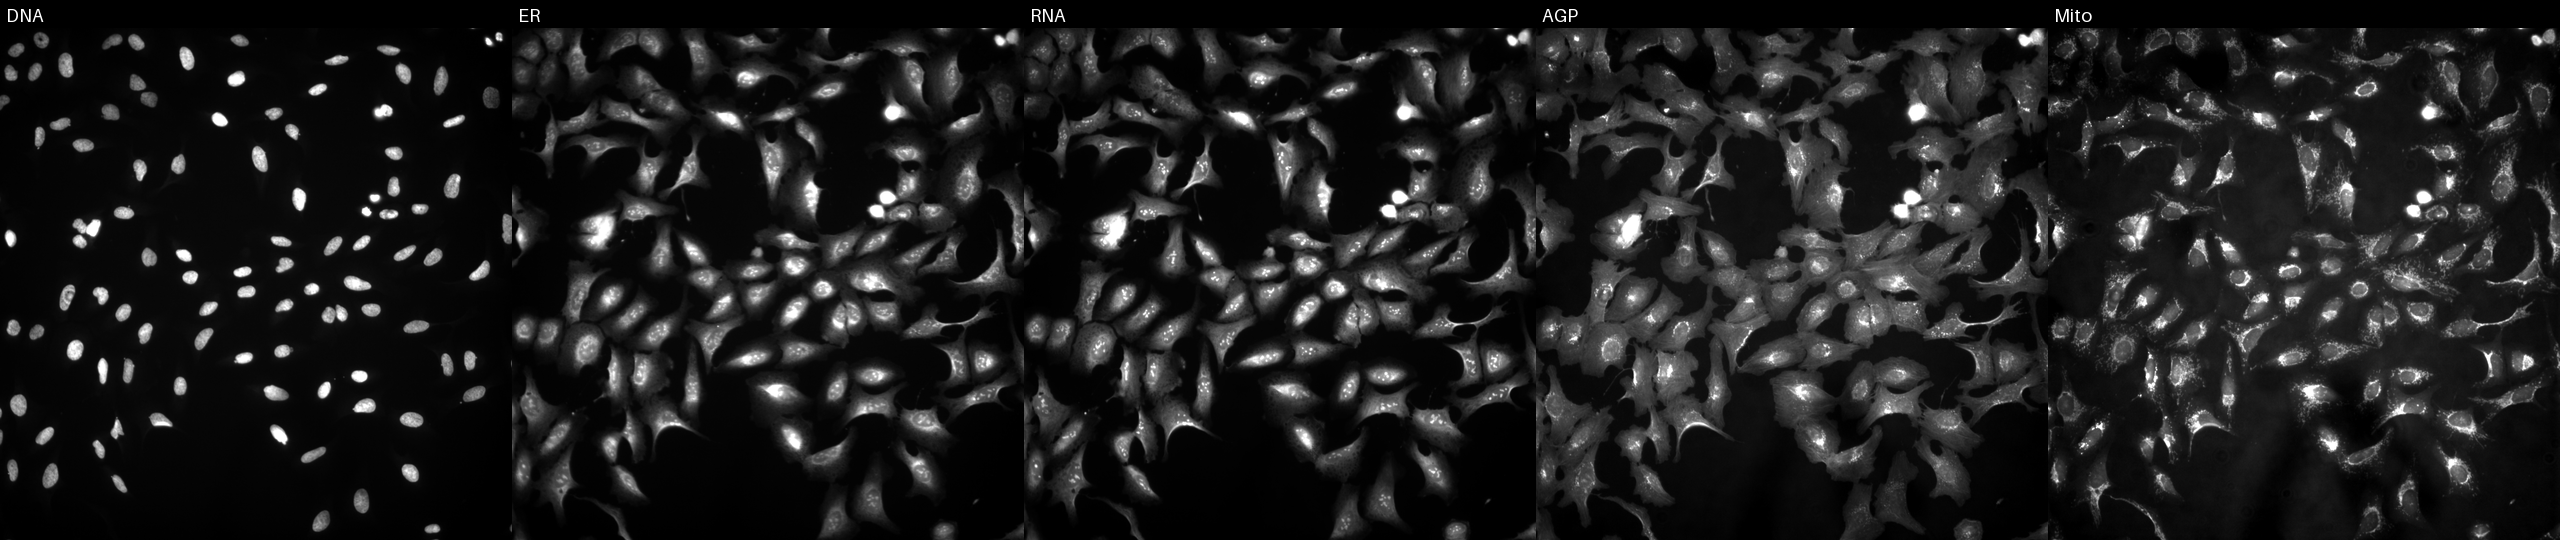
High-content fluorescence microscopy (Cell Painting). Cell line: U2OS. Perturbation: transduced with an ORF construct for GALM. Panels show, left to right, DNA (nuclei); ER (endoplasmic reticulum); RNA (nucleoli and cytoplasmic RNA); AGP (actin cytoskeleton, Golgi, and plasma membrane); Mito (mitochondria).